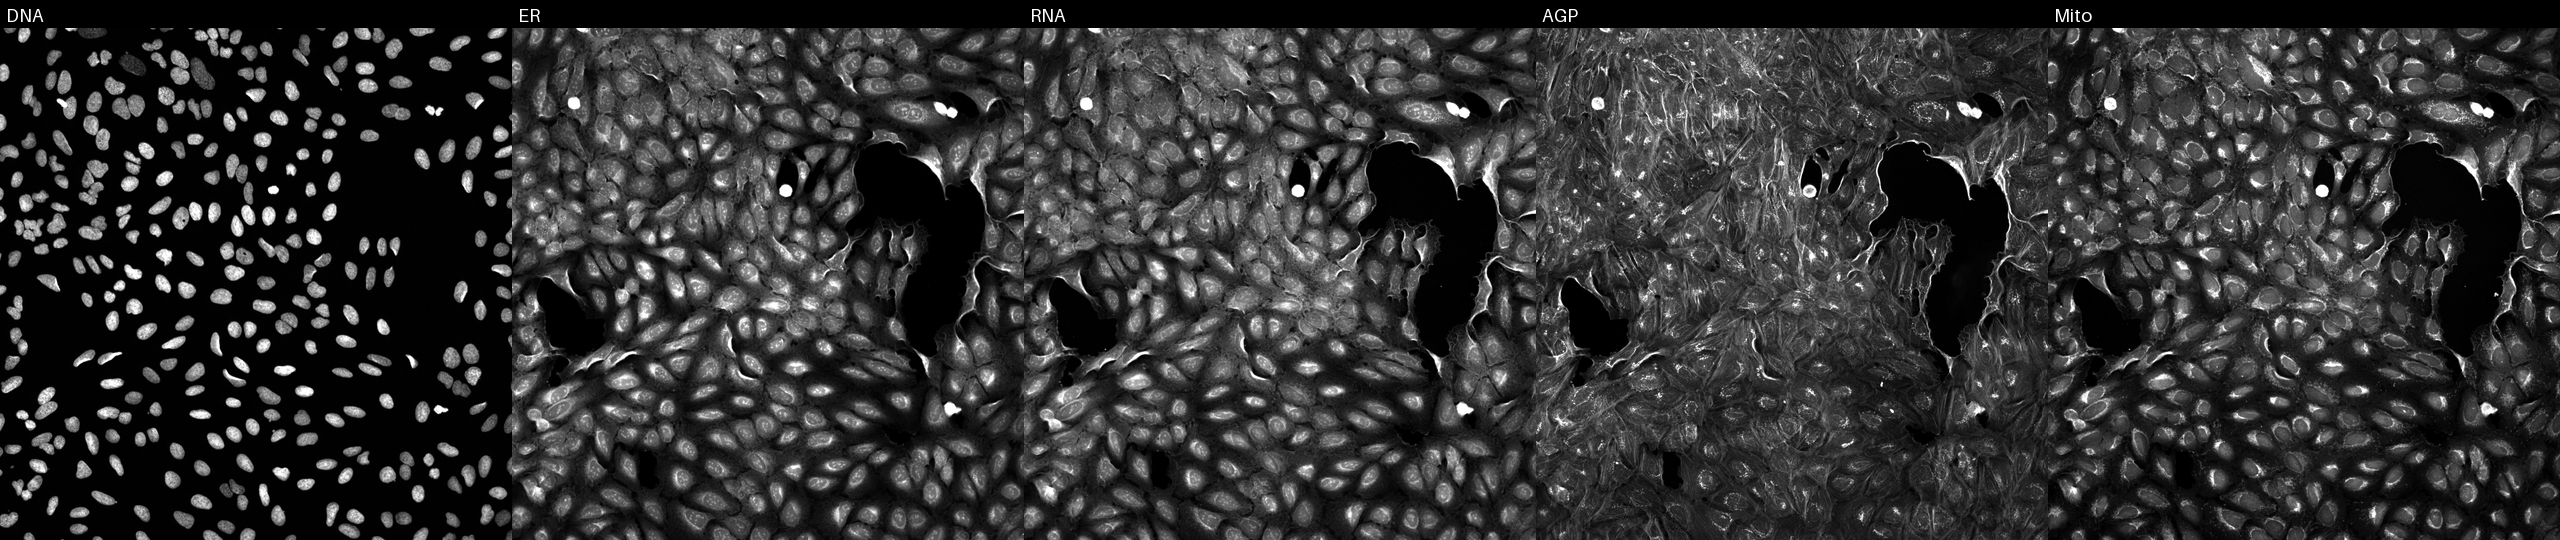
JUMP Cell Painting — COMPOUND plate. U2OS cells perturbed with a small-molecule compound (InChIKey PSMCYLGNQCMHCI-UHFFFAOYSA-N) [SMILES: O=C(NC1CC2CCC(C1)N2)c1ccc(-c2noc(C(F)(F)F)n2)cc1] (JUMP id JCP2022_070660). The five panels, left to right, show DNA, ER, RNA, AGP, and Mito.